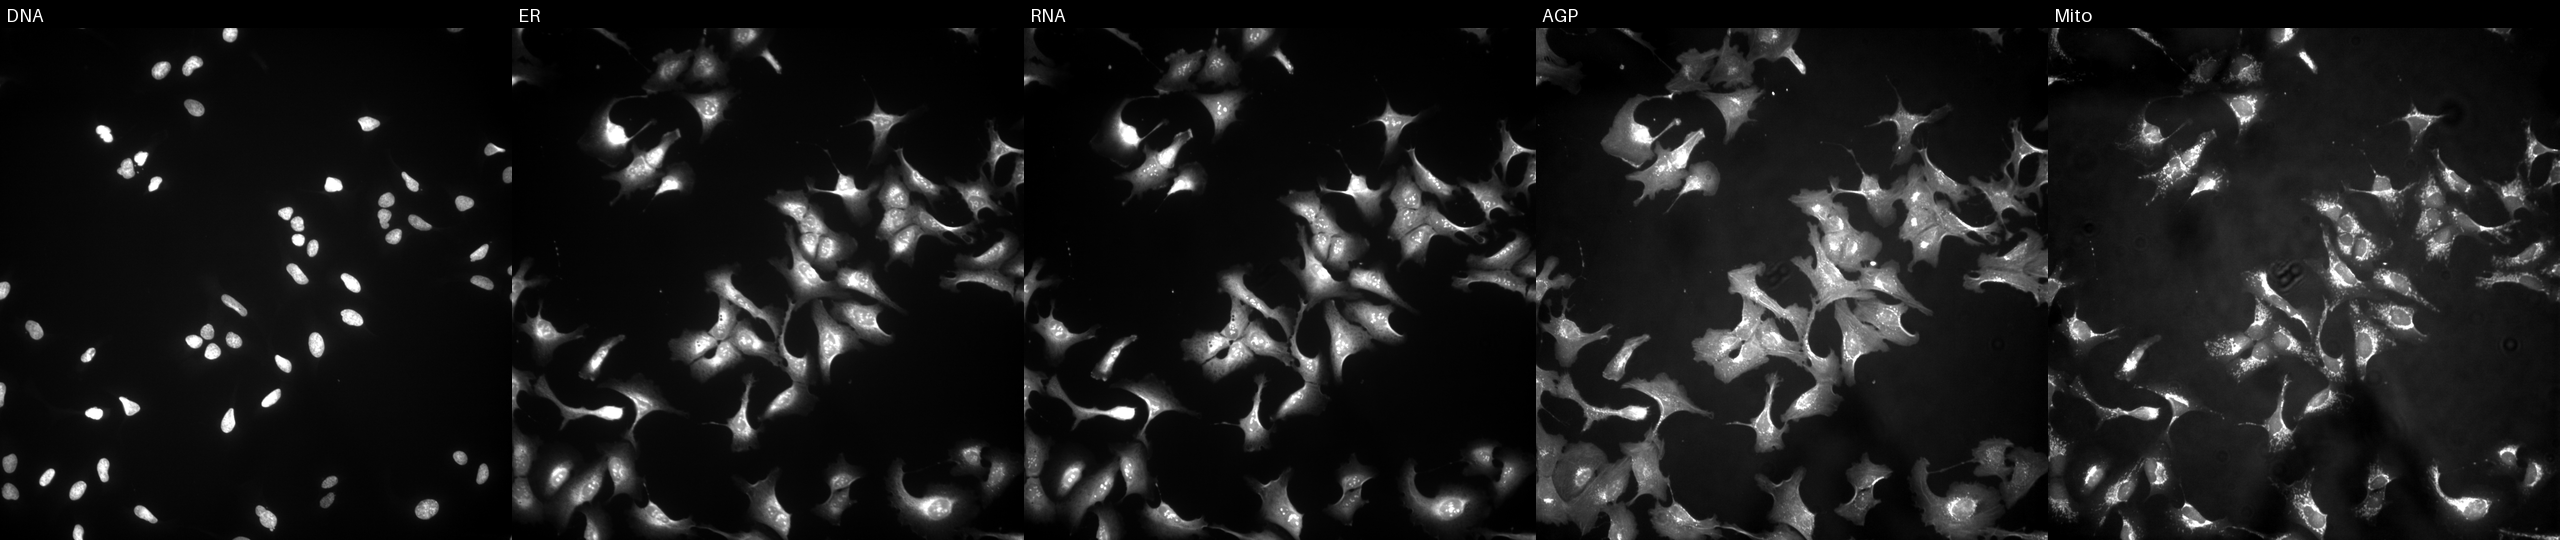
JUMP Cell Painting — ORF plate. U2OS cells overexpressing PSEN1 via ORF transduction. Channels (left→right): Hoechst 33342, concanavalin A, SYTO 14, phalloidin and WGA, MitoTracker. Source 4, plate BR00123506, well M03.